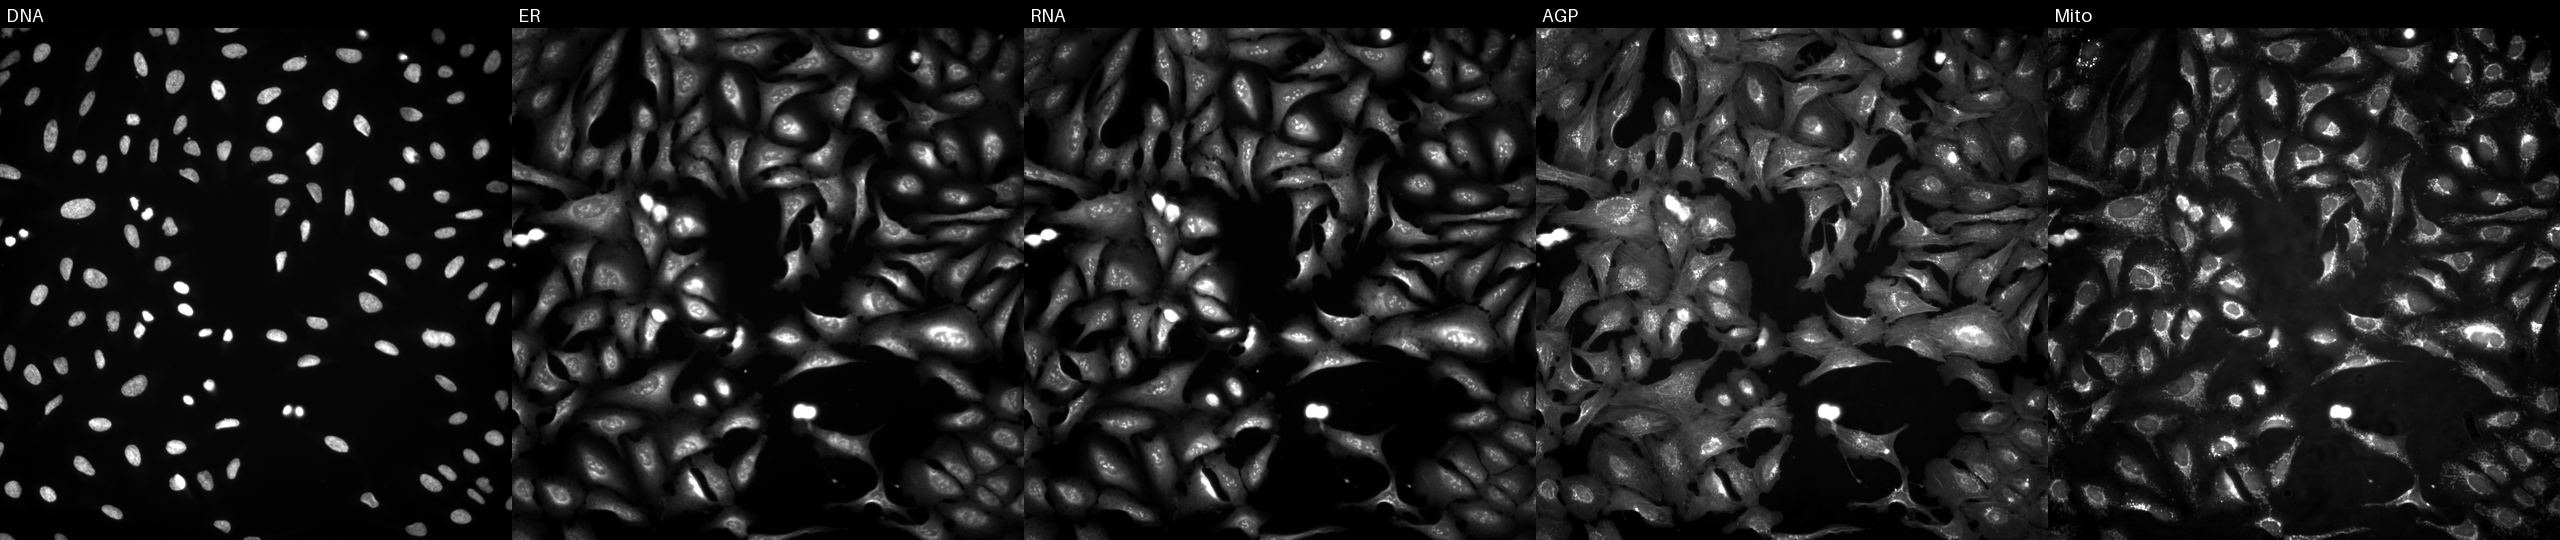
U2OS cells, Cell Painting assay, transduced with an ORF construct for SCLT1. Panels show, left to right, DNA (nuclei); ER (endoplasmic reticulum); RNA (nucleoli and cytoplasmic RNA); AGP (actin cytoskeleton, Golgi, and plasma membrane); Mito (mitochondria). Each panel is percentile-stretched 16-bit fluorescence.